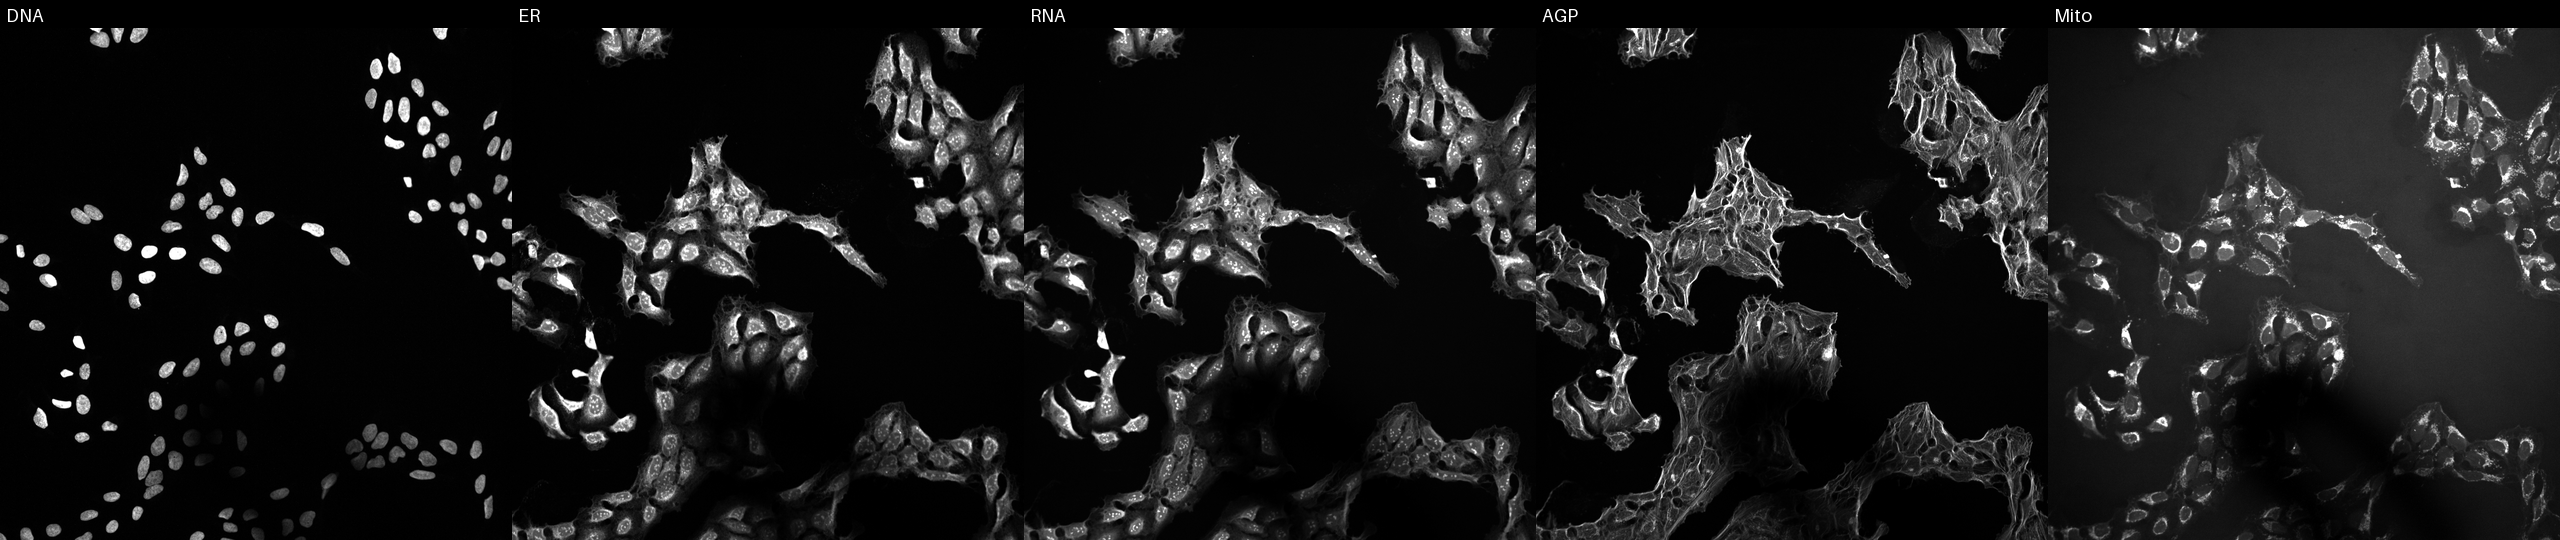
Five-channel Cell Painting image of U2OS cells perturbed with a small-molecule compound (InChIKey VHOGYURTWQBHIL-UHFFFAOYSA-N). The five panels, left to right, show DNA, ER, RNA, AGP, and Mito.